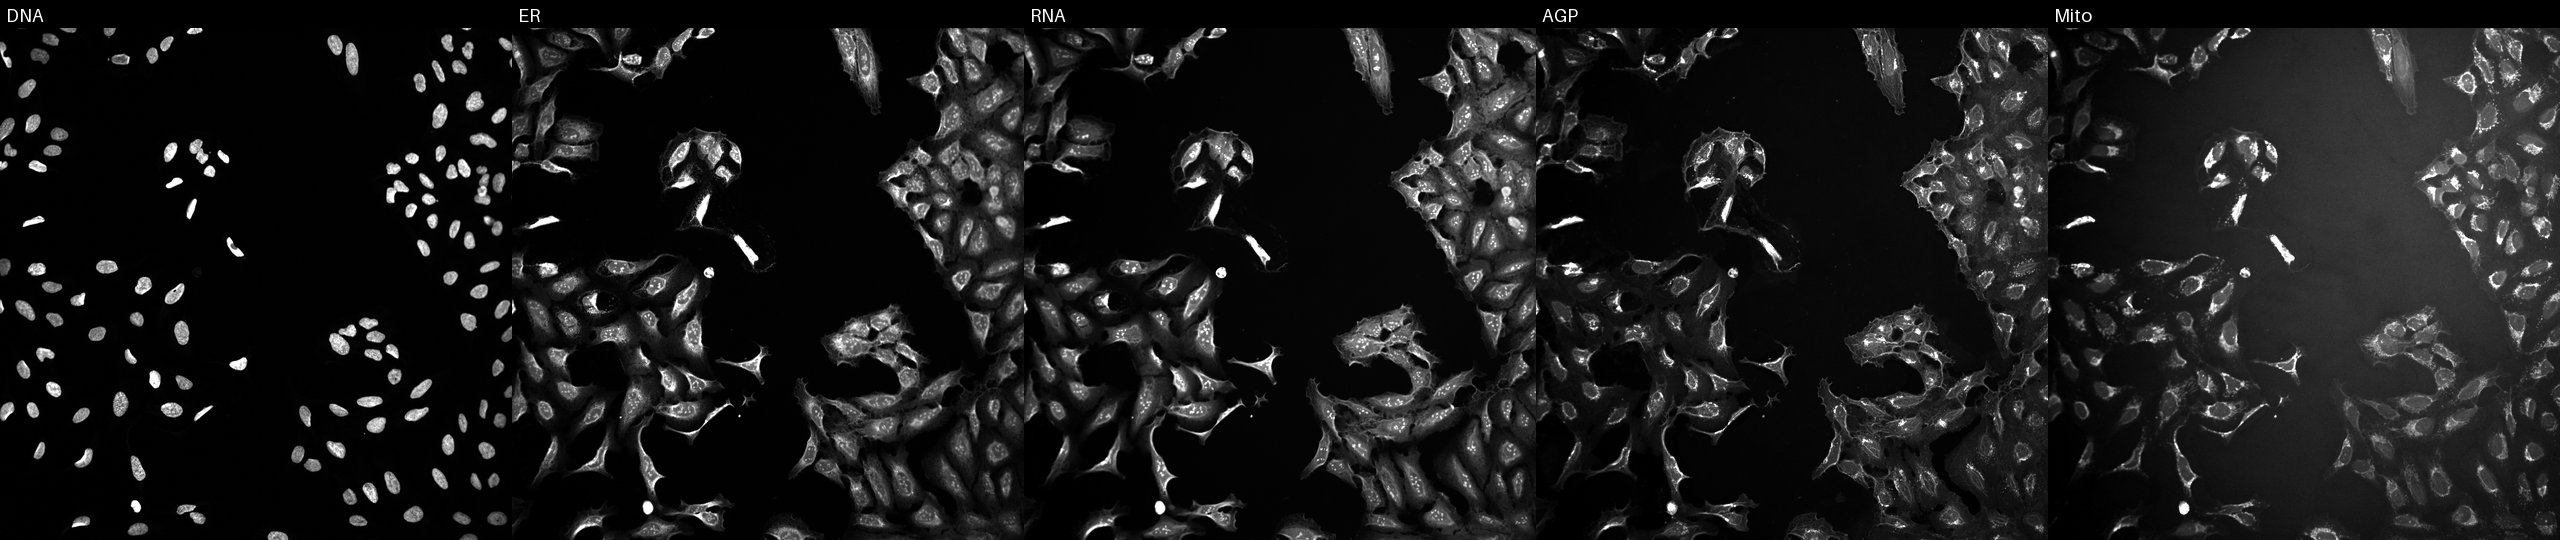
Five-channel Cell Painting image of U2OS cells exposed to a small-molecule compound (InChIKey ALBKMJDFBZVHAK-UHFFFAOYSA-N). The five panels, left to right, show Hoechst 33342, concanavalin A, SYTO 14, phalloidin and WGA, MitoTracker. Source 10, plate Dest210803-153958, well M19.